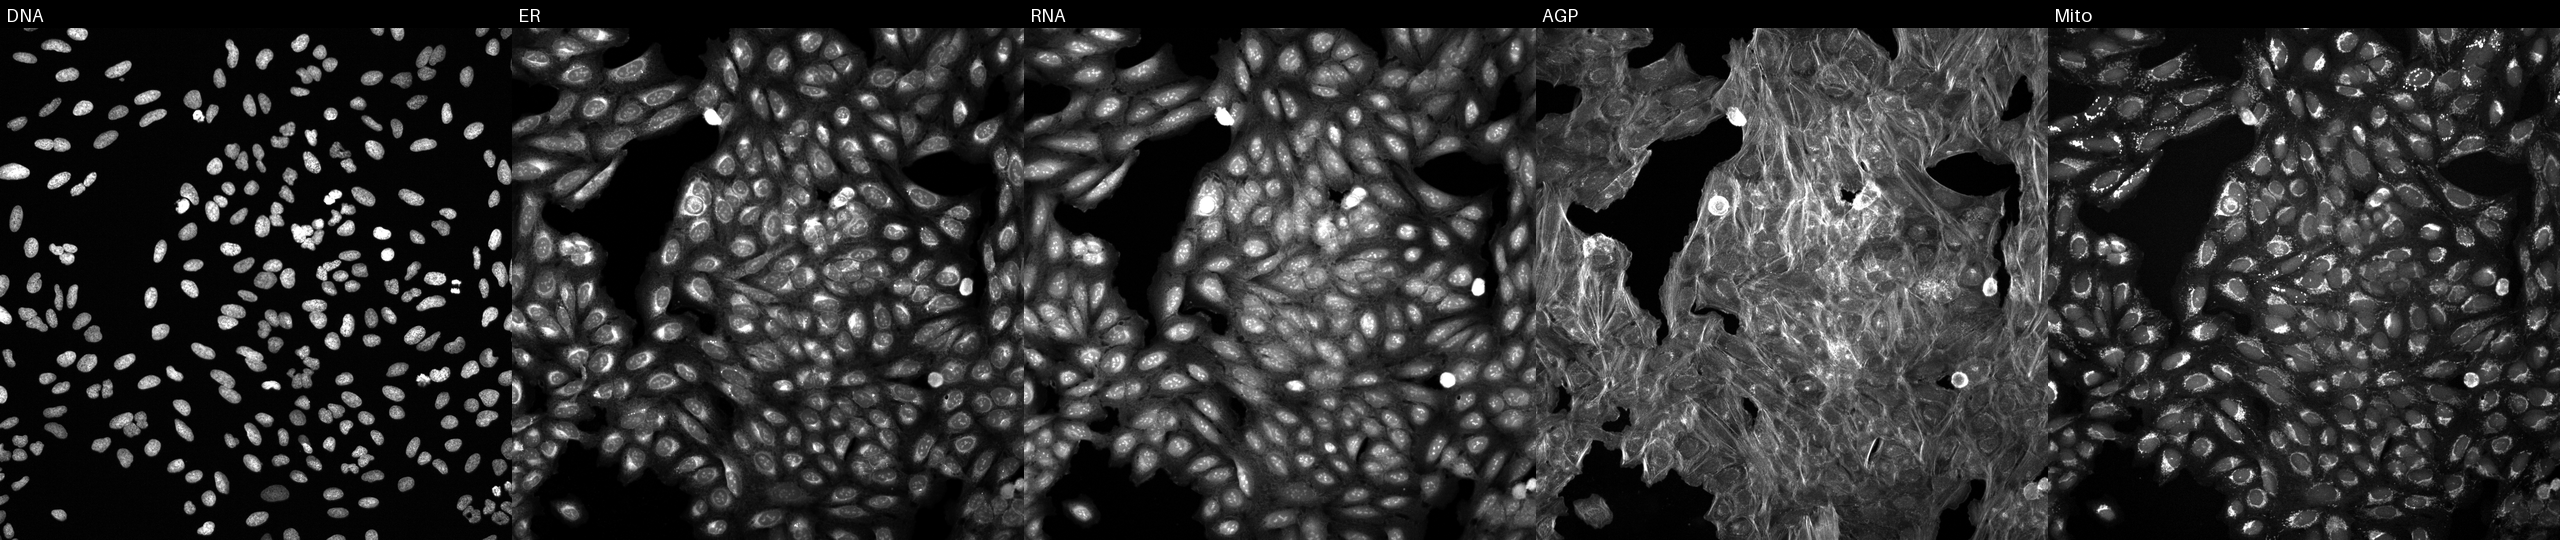
Five-channel Cell Painting image of U2OS cells perturbed with a small-molecule compound (InChIKey MFDFERRIHVXMIY-UHFFFAOYSA-N) (JUMP id JCP2022_053734). Panels show, left to right, DNA, ER, RNA, AGP, and Mito.